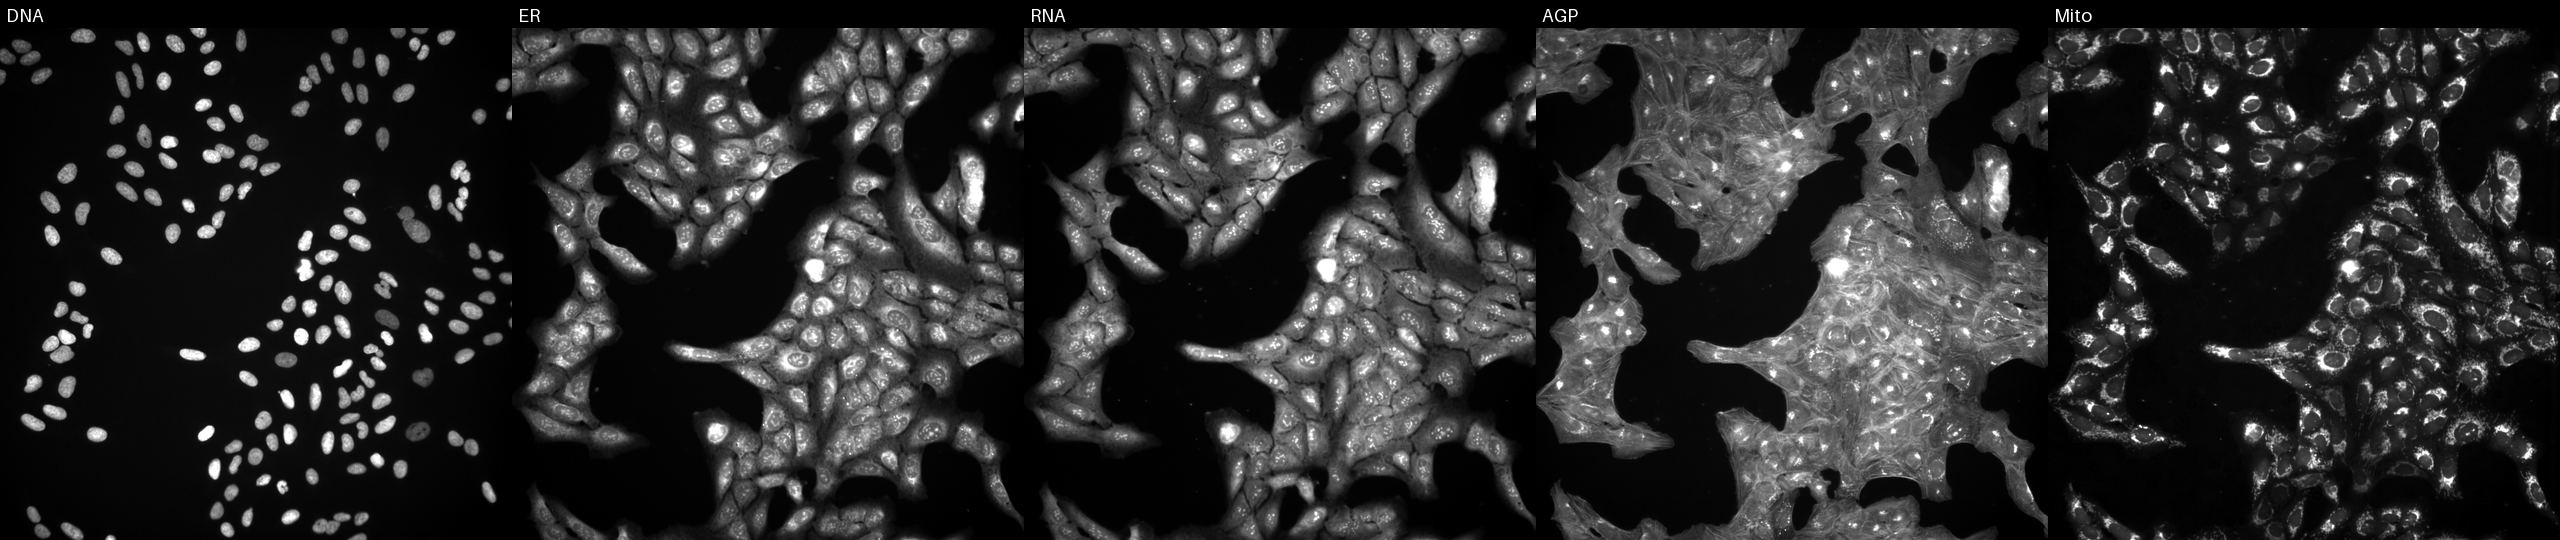
JUMP Cell Painting — COMPOUND plate. U2OS cells treated with a small-molecule compound (InChIKey ZXKAXHQTRARVDZ-UHFFFAOYSA-N) [SMILES: Cc1c(NC(=O)C(C)Sc2nc3ccccc3c(=O)n2CCO)c(=O)n(-c2ccccc2)n1C] (JUMP id JCP2022_116279). The five panels, left to right, show DNA (nuclei); ER (endoplasmic reticulum); RNA (nucleoli and cytoplasmic RNA); AGP (actin cytoskeleton, Golgi, and plasma membrane); Mito (mitochondria).